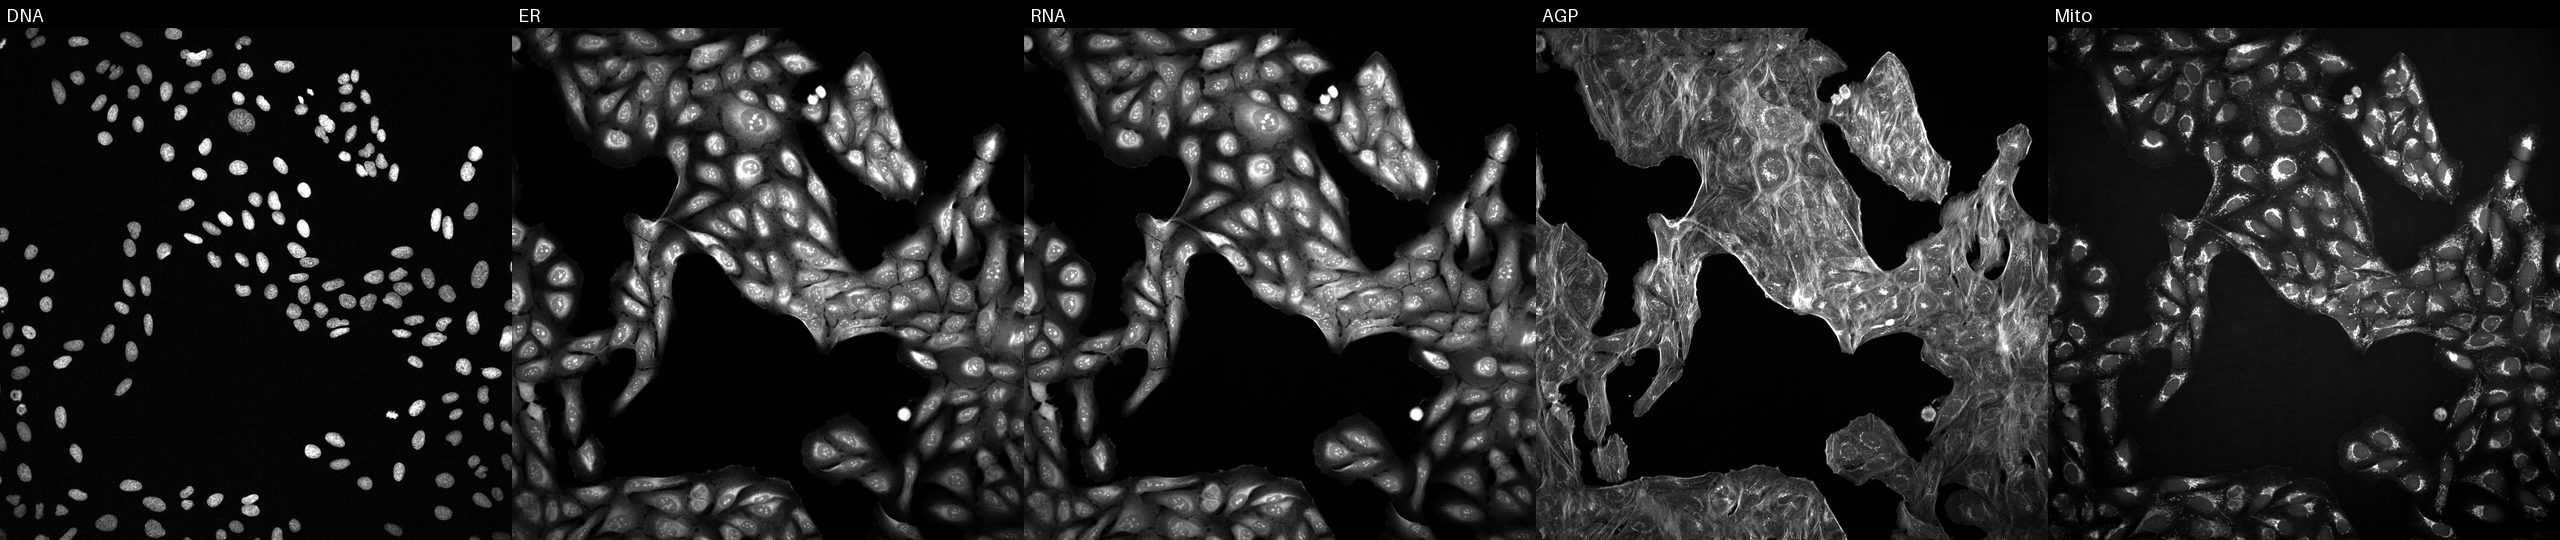
High-content fluorescence microscopy (Cell Painting). Cell line: U2OS. Perturbation: exposed to a small-molecule compound (InChIKey ATHGHQPFGPMSJY-UHFFFAOYSA-N) [SMILES: NCCCCNCCCN] (JUMP id JCP2022_003720). The five panels, left to right, show DNA, ER, RNA, AGP, and Mito. Source 2, plate 1053601756, well E03.